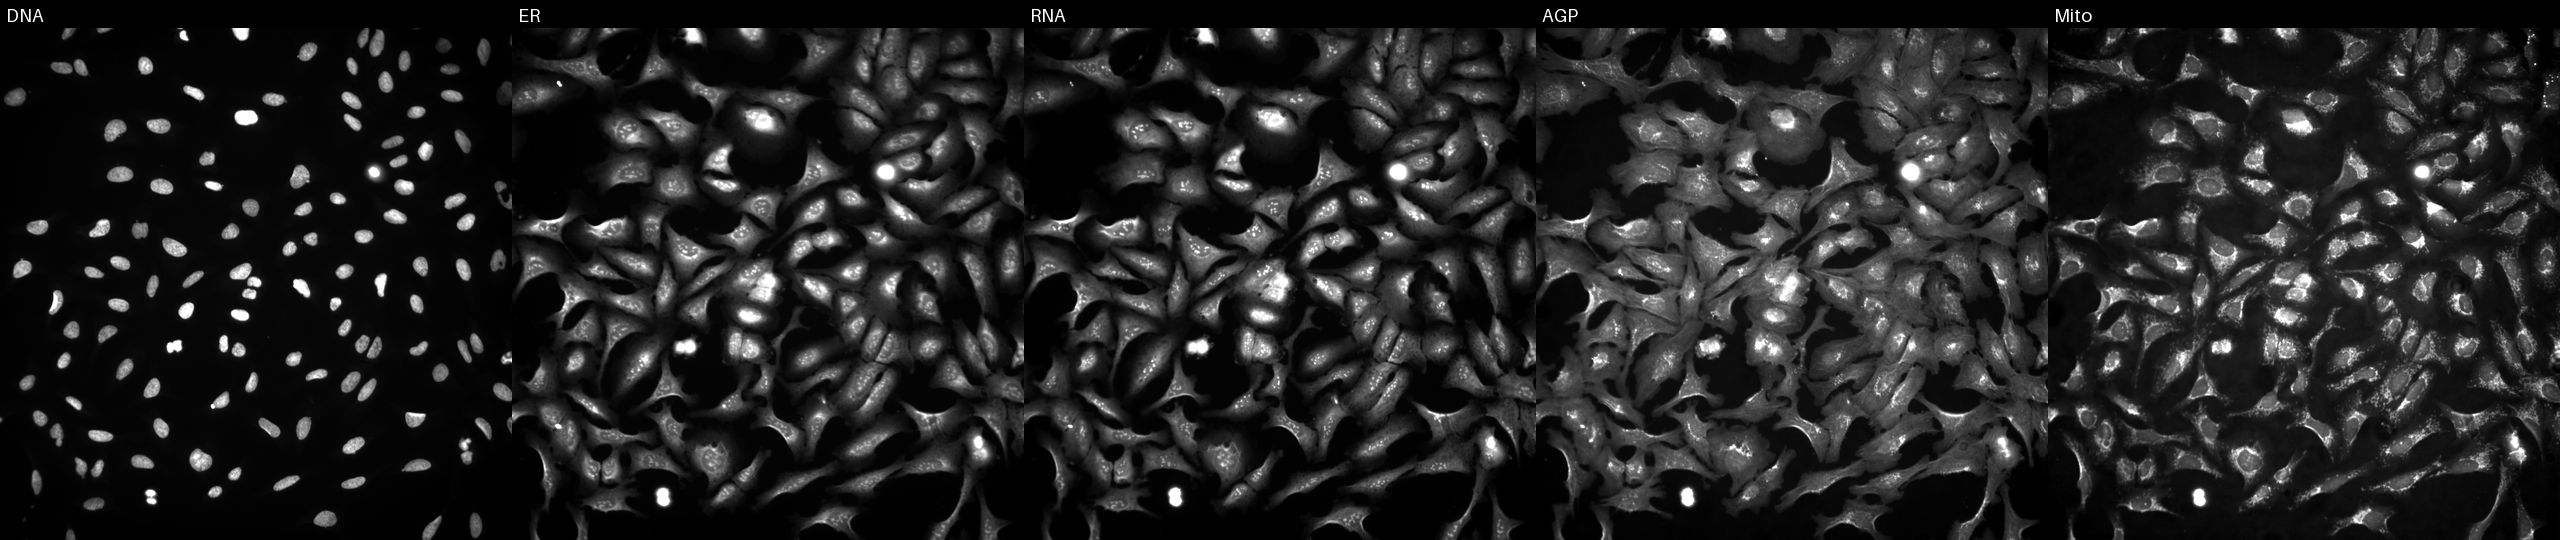
U2OS cells, Cell Painting assay, with CFLAR overexpressed (ORF) (JUMP id JCP2022_901895). Panels show, left to right, DNA (nuclei); ER (endoplasmic reticulum); RNA (nucleoli and cytoplasmic RNA); AGP (actin cytoskeleton, Golgi, and plasma membrane); Mito (mitochondria). Each panel is percentile-stretched 16-bit fluorescence.